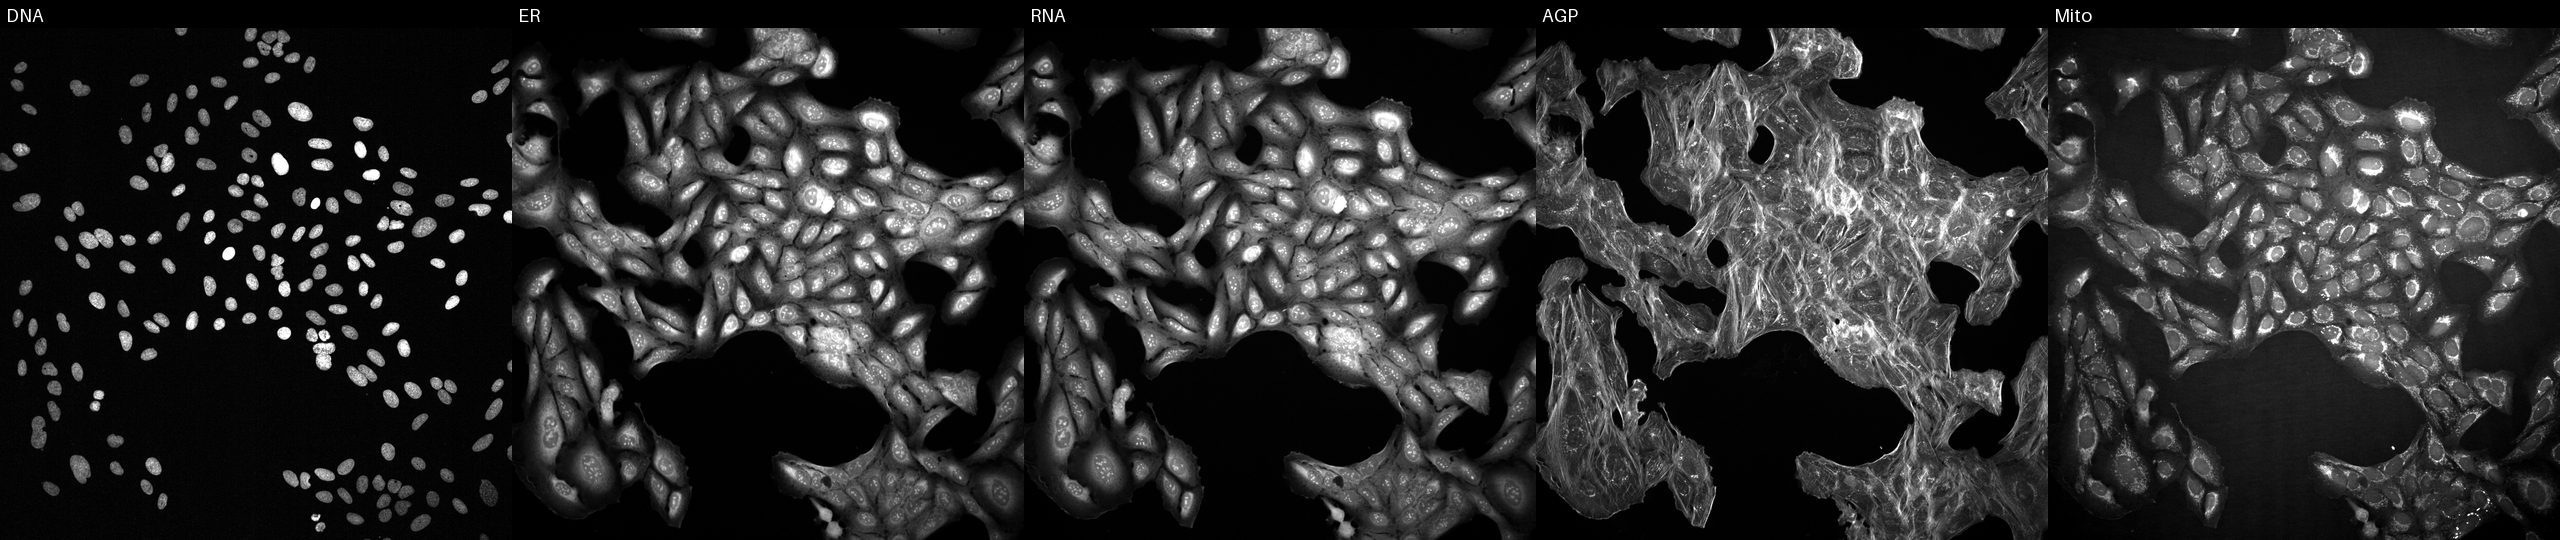
JUMP Cell Painting — COMPOUND plate. U2OS cells treated with a small-molecule compound (InChIKey LPSQMNSGPLJWMM-UHFFFAOYSA-N) [SMILES: CN(C1CCCCC1)S(=O)(=O)c1ccc(C(=O)N=c2[nH]c3c(s2)COc2ccccc2-3)cc1] (JUMP id JCP2022_050953). From left to right: DNA, ER, RNA, AGP, and Mito. Source 2, plate 1053601763, well E10.